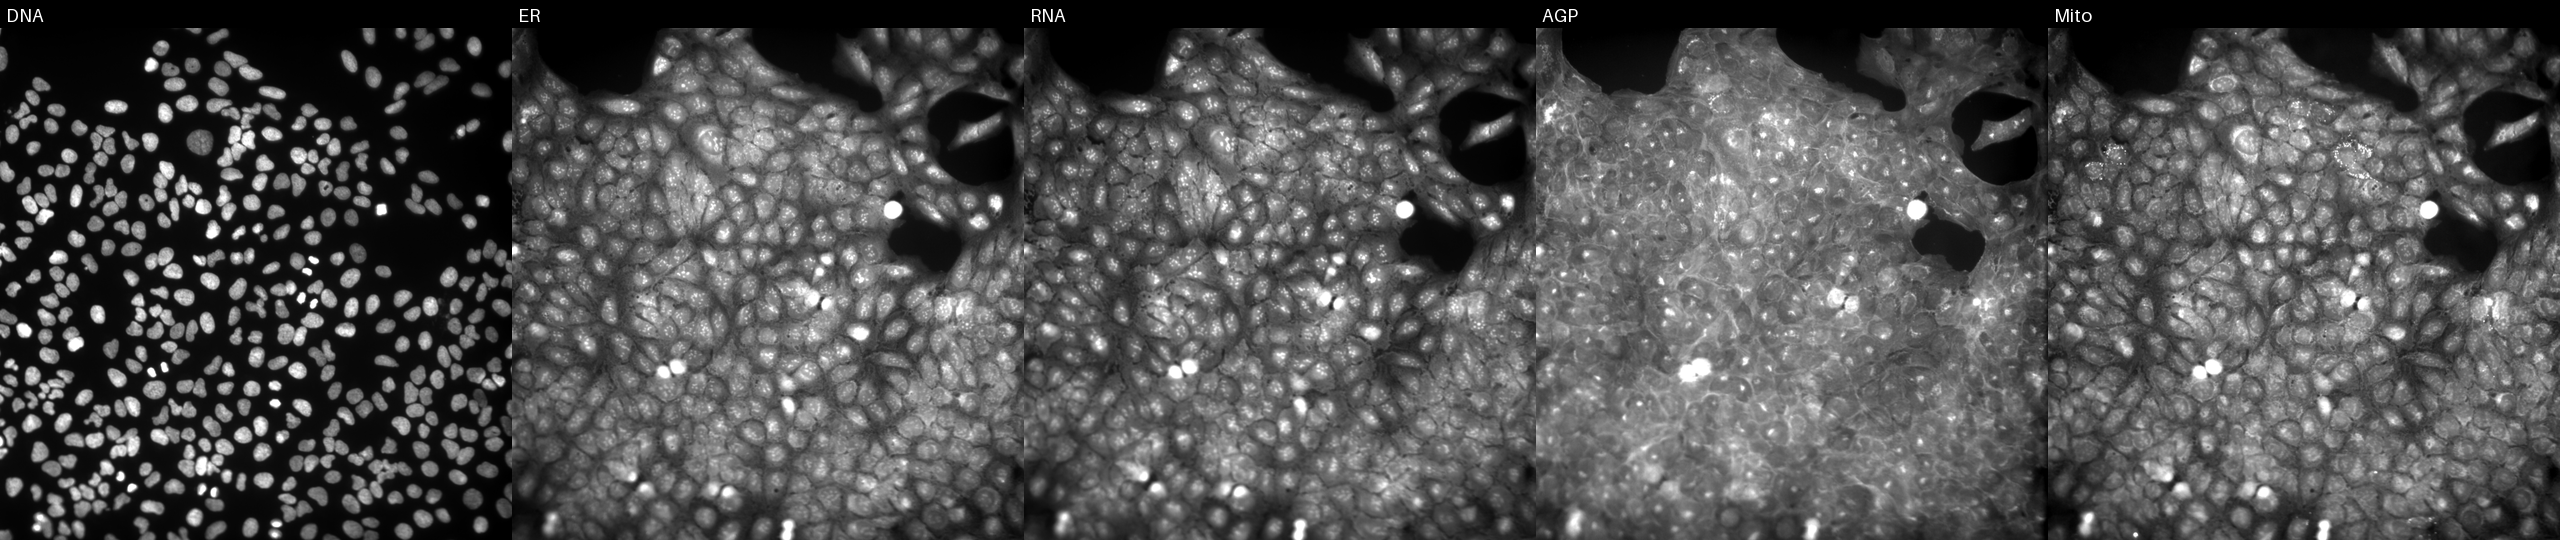
High-content fluorescence microscopy (Cell Painting). Cell line: U2OS. Perturbation: exposed to a small-molecule compound. Panels show, left to right, DNA (nuclei); ER (endoplasmic reticulum); RNA (nucleoli and cytoplasmic RNA); AGP (actin cytoskeleton, Golgi, and plasma membrane); Mito (mitochondria). Source 9, plate GR00003381, well AC14.